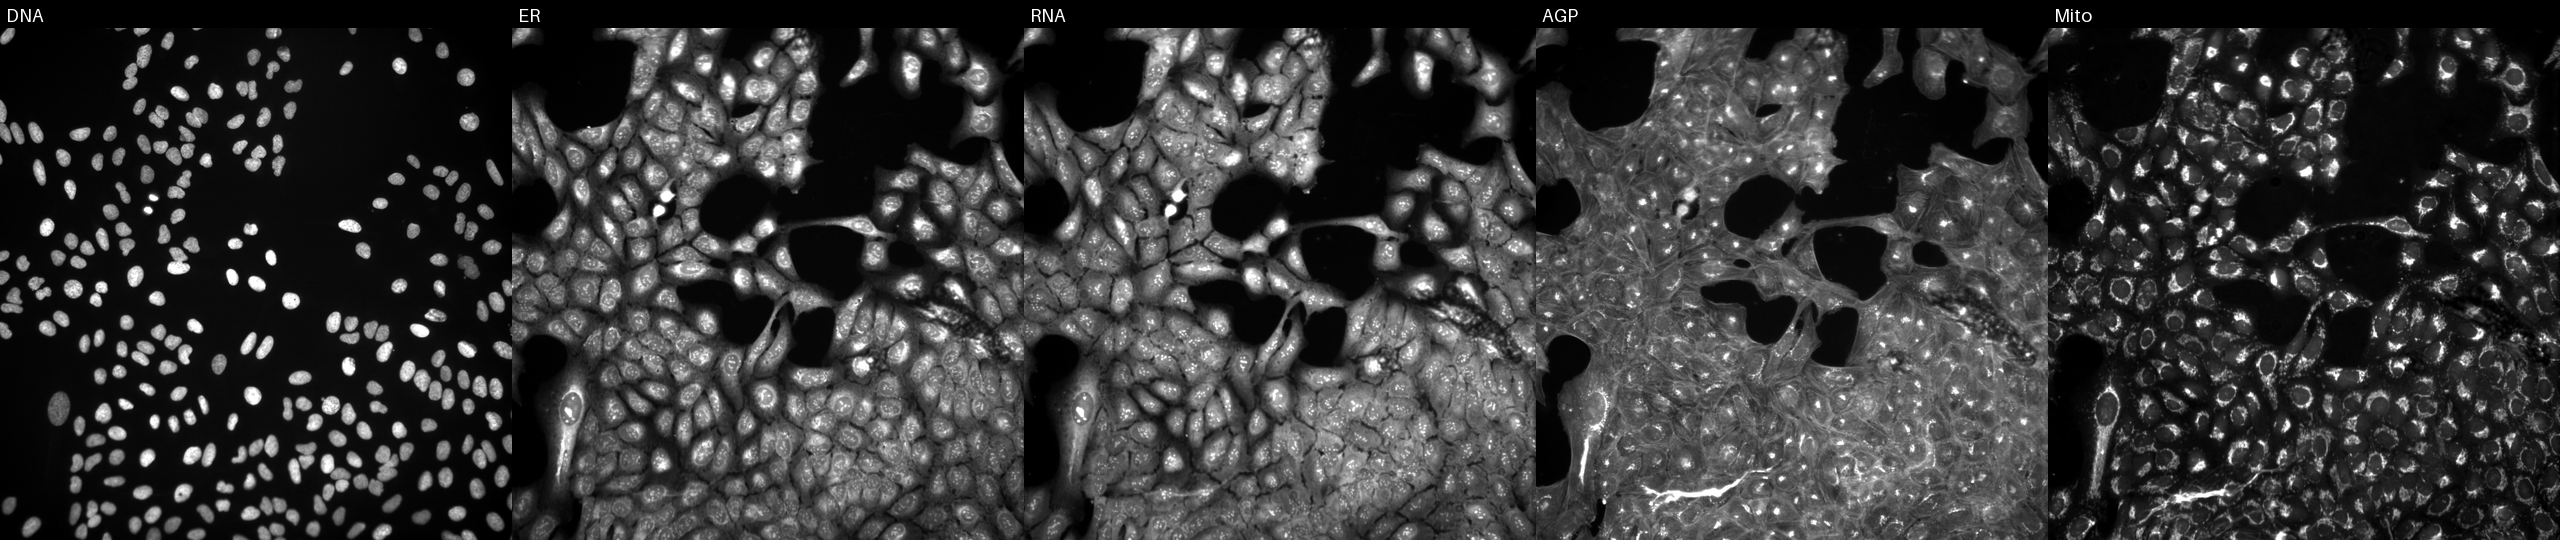
Five-channel Cell Painting image of U2OS cells perturbed with a small-molecule compound (InChIKey GEYUDGOBFPLGGT-UHFFFAOYSA-N). Panels show, left to right, DNA (nuclei); ER (endoplasmic reticulum); RNA (nucleoli and cytoplasmic RNA); AGP (actin cytoskeleton, Golgi, and plasma membrane); Mito (mitochondria).